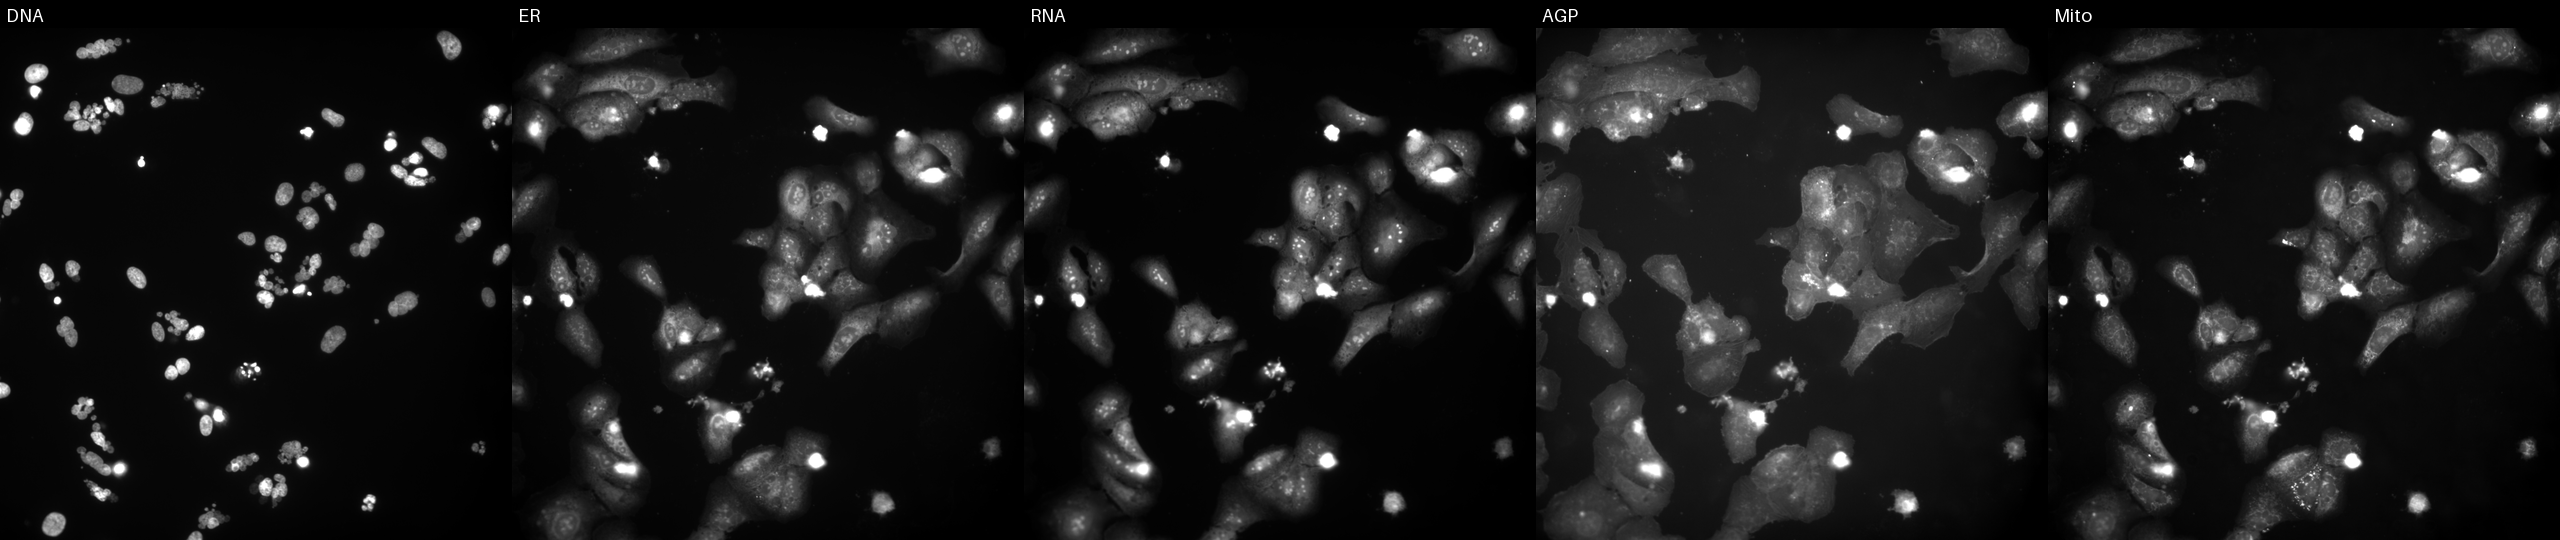
Channels (left→right): Hoechst 33342, concanavalin A, SYTO 14, phalloidin and WGA, MitoTracker. U2OS osteosarcoma cells treated with a small-molecule compound (InChIKey SEACXRZKDQQCDM-UHFFFAOYSA-N) (JUMP id JCP2022_082582). Cell Painting assay, JUMP-CP dataset. Source 9, plate GR00003382, well Y21.